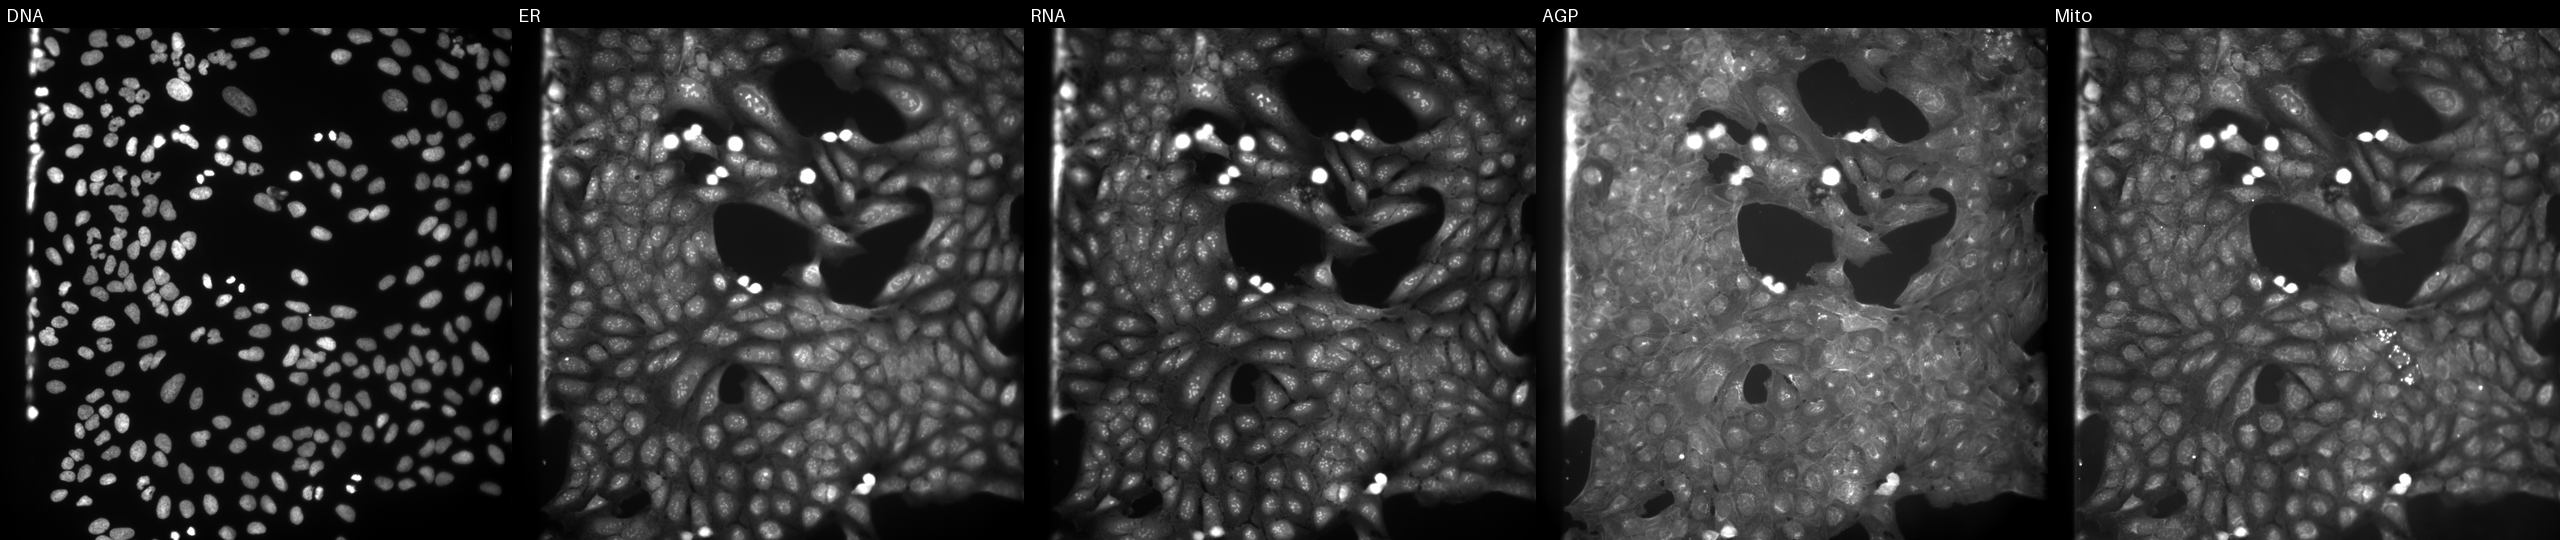
U2OS cells, Cell Painting assay, exposed to DMSO alone as a negative control. From left to right: DNA, ER, RNA, AGP, and Mito. Each panel is percentile-stretched 16-bit fluorescence.